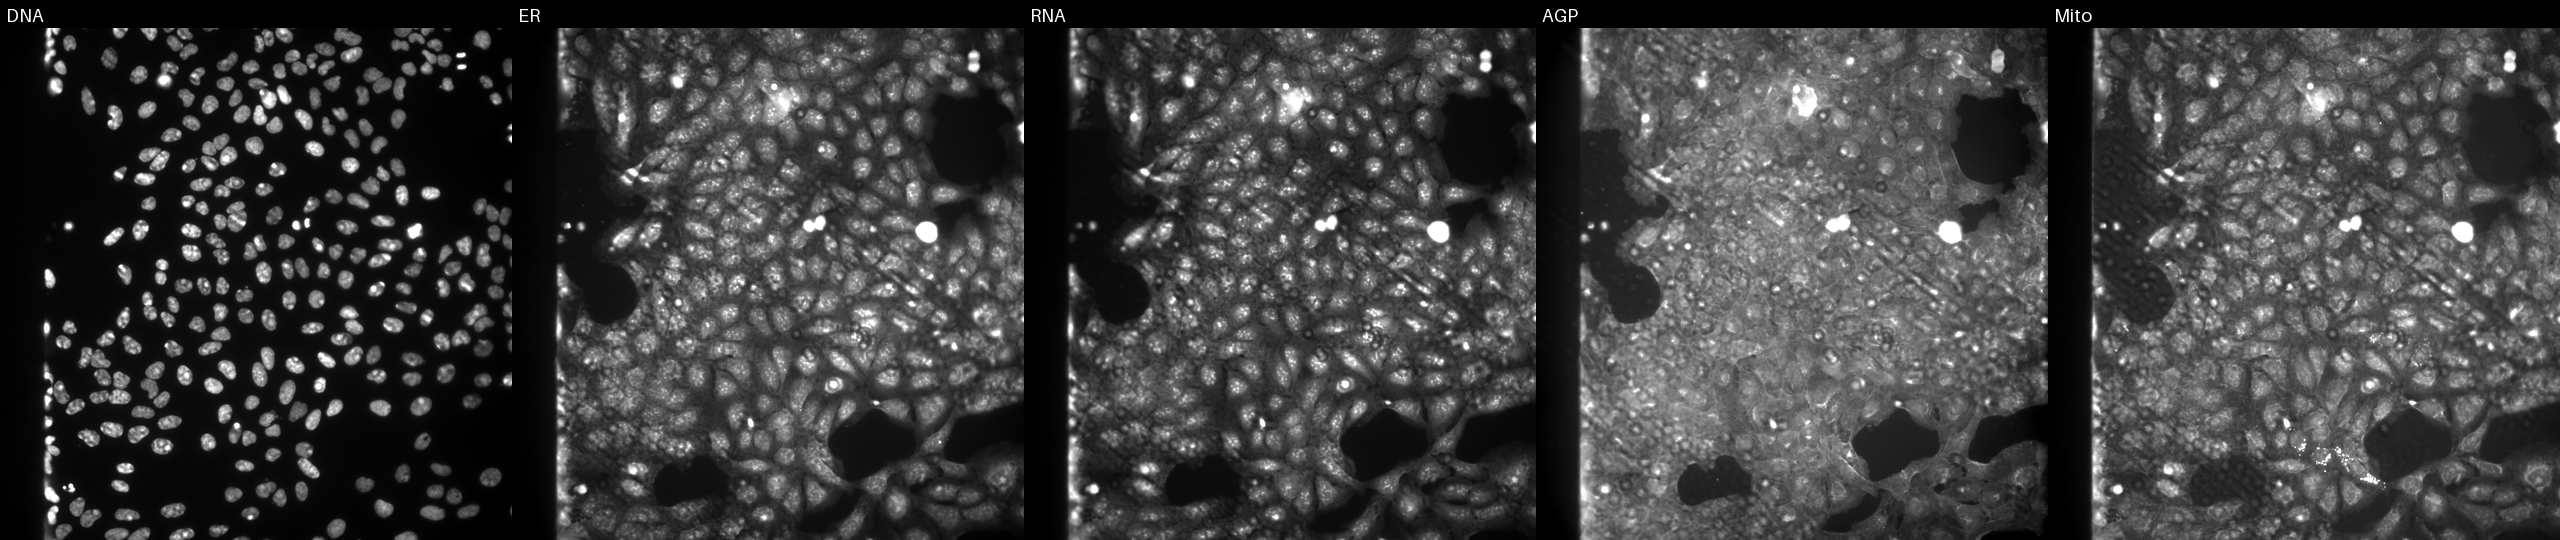
JUMP Cell Painting — COMPOUND plate. U2OS cells perturbed with a small-molecule compound (InChIKey MVUDKBWJWGPPMZ-UHFFFAOYSA-N). From left to right: DNA (nuclei); ER (endoplasmic reticulum); RNA (nucleoli and cytoplasmic RNA); AGP (actin cytoskeleton, Golgi, and plasma membrane); Mito (mitochondria).